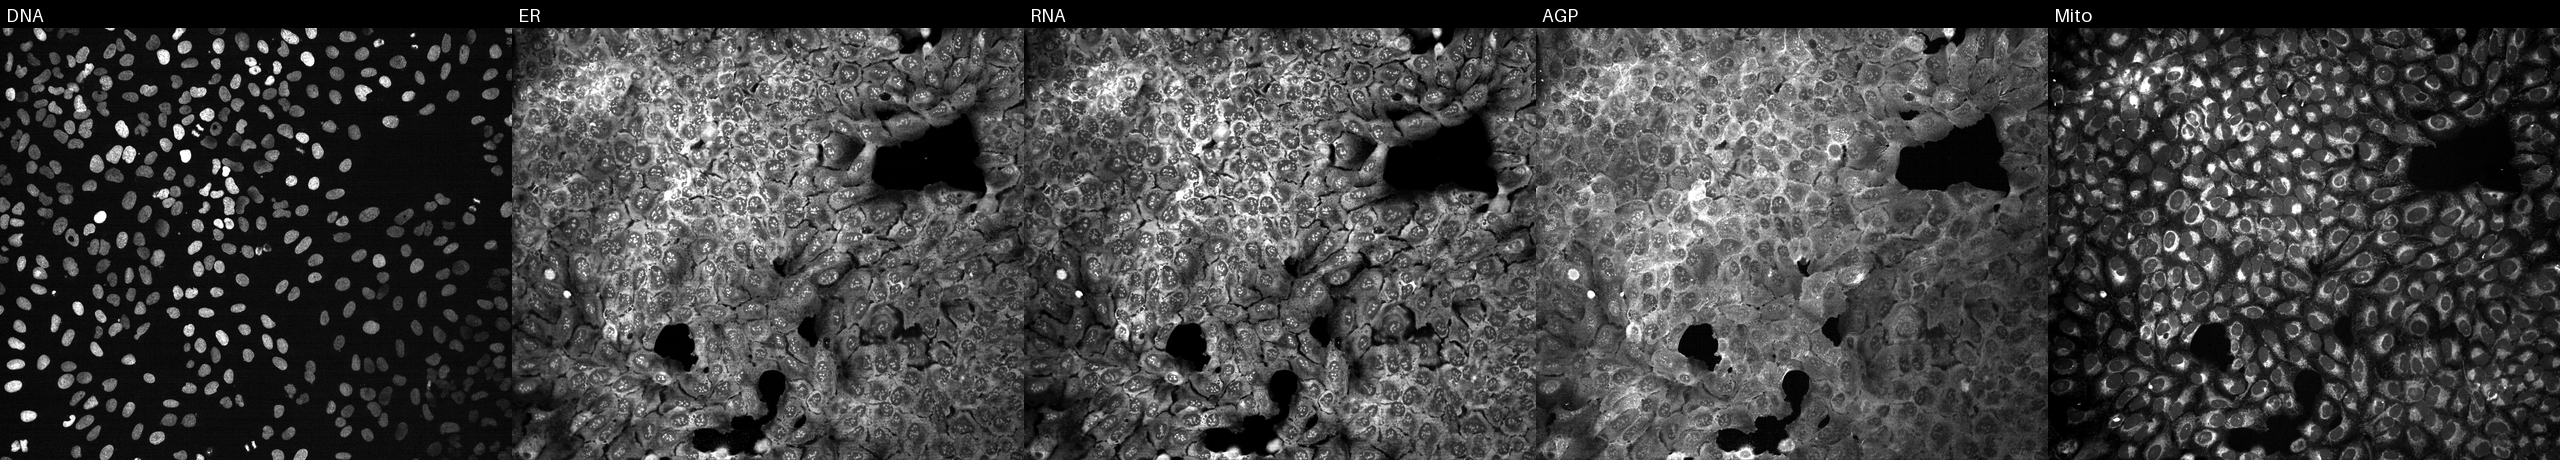
JUMP Cell Painting — CRISPR plate. U2OS cells CRISPR-edited to disrupt FOXS1 (JUMP id JCP2022_802490). Panels show, left to right, Hoechst 33342, concanavalin A, SYTO 14, phalloidin and WGA, MitoTracker.